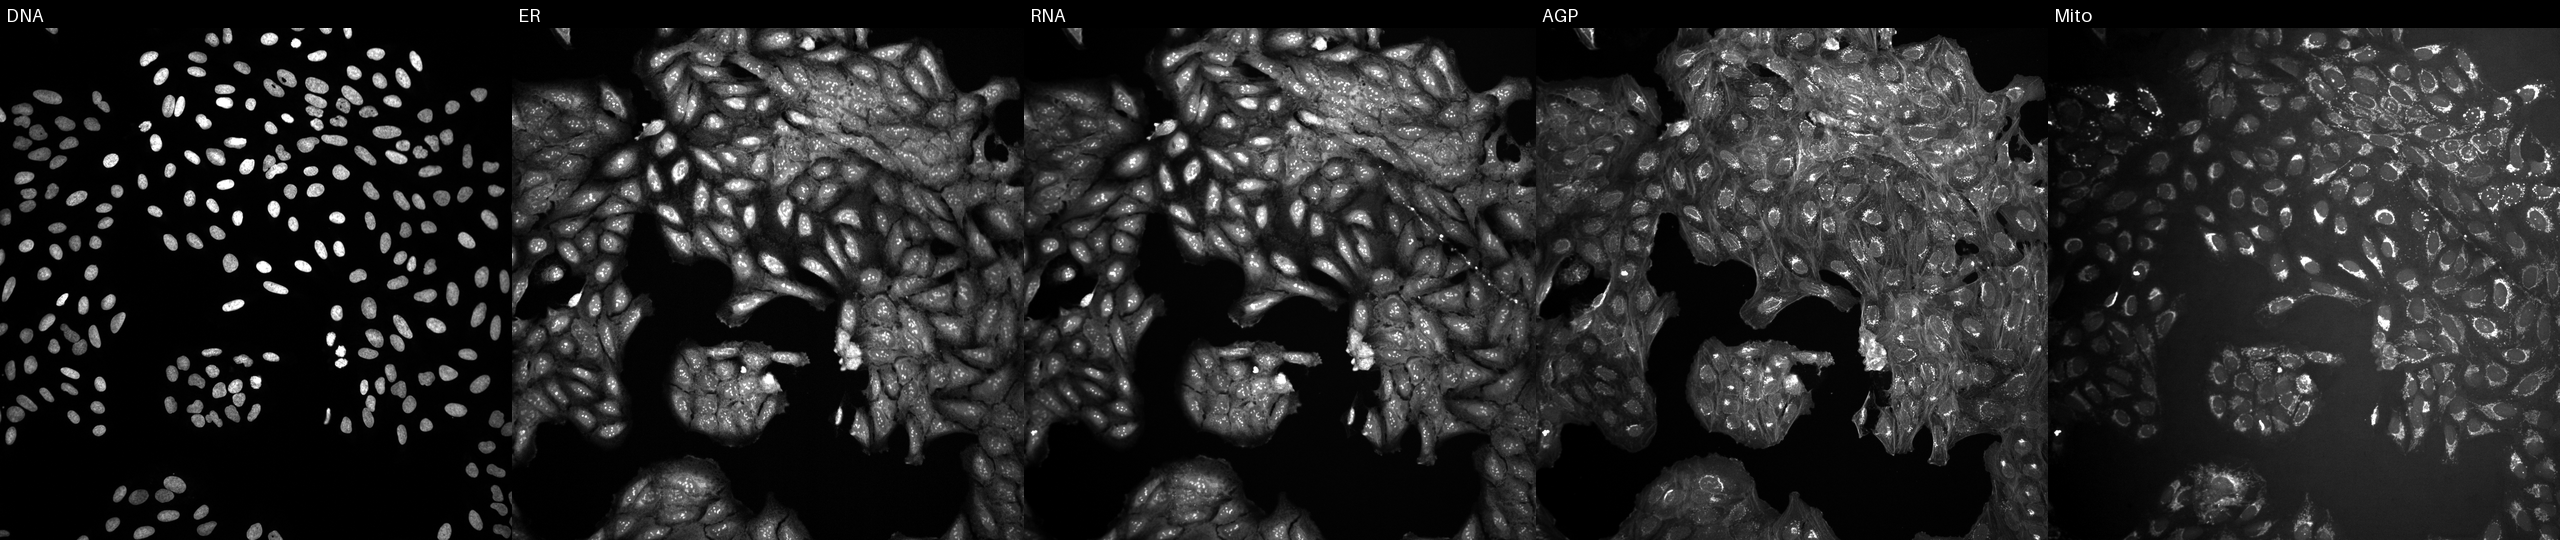
Five-channel Cell Painting image of U2OS cells exposed to DMSO alone as a negative control. Panels show, left to right, DNA (nuclei); ER (endoplasmic reticulum); RNA (nucleoli and cytoplasmic RNA); AGP (actin cytoskeleton, Golgi, and plasma membrane); Mito (mitochondria).